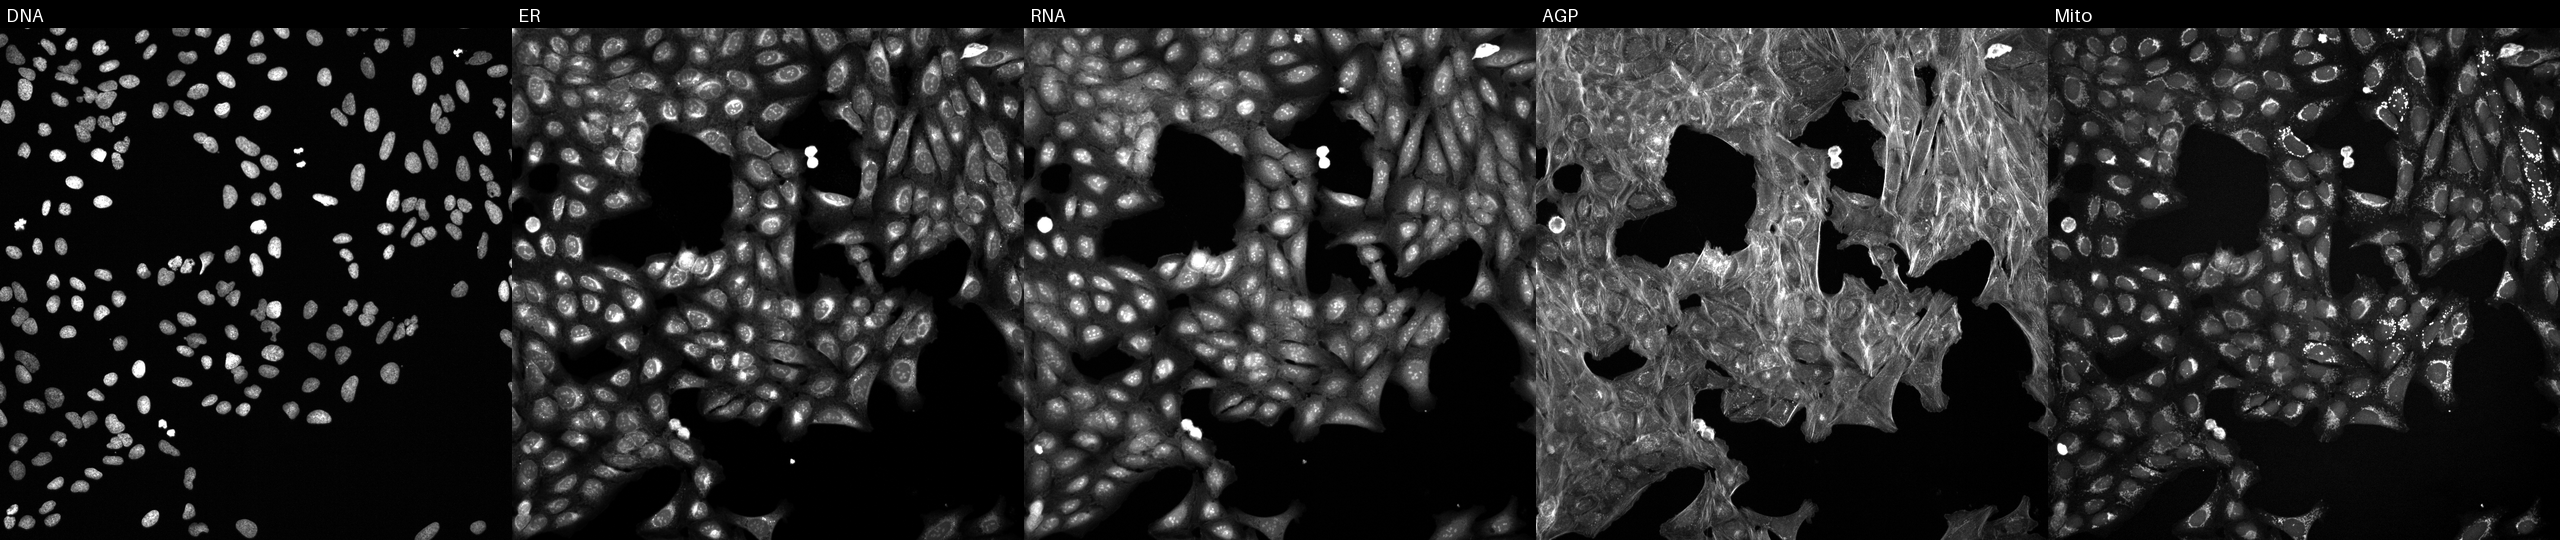
Channels (left→right): DNA, ER, RNA, AGP, and Mito. U2OS osteosarcoma cells exposed to a small-molecule compound [SMILES: CC(NCc1ccc(OCC(=O)NC(C)(C)C)cc1)C(O)c1ccccc1] (JUMP id JCP2022_037349). Cell Painting assay, JUMP-CP dataset.